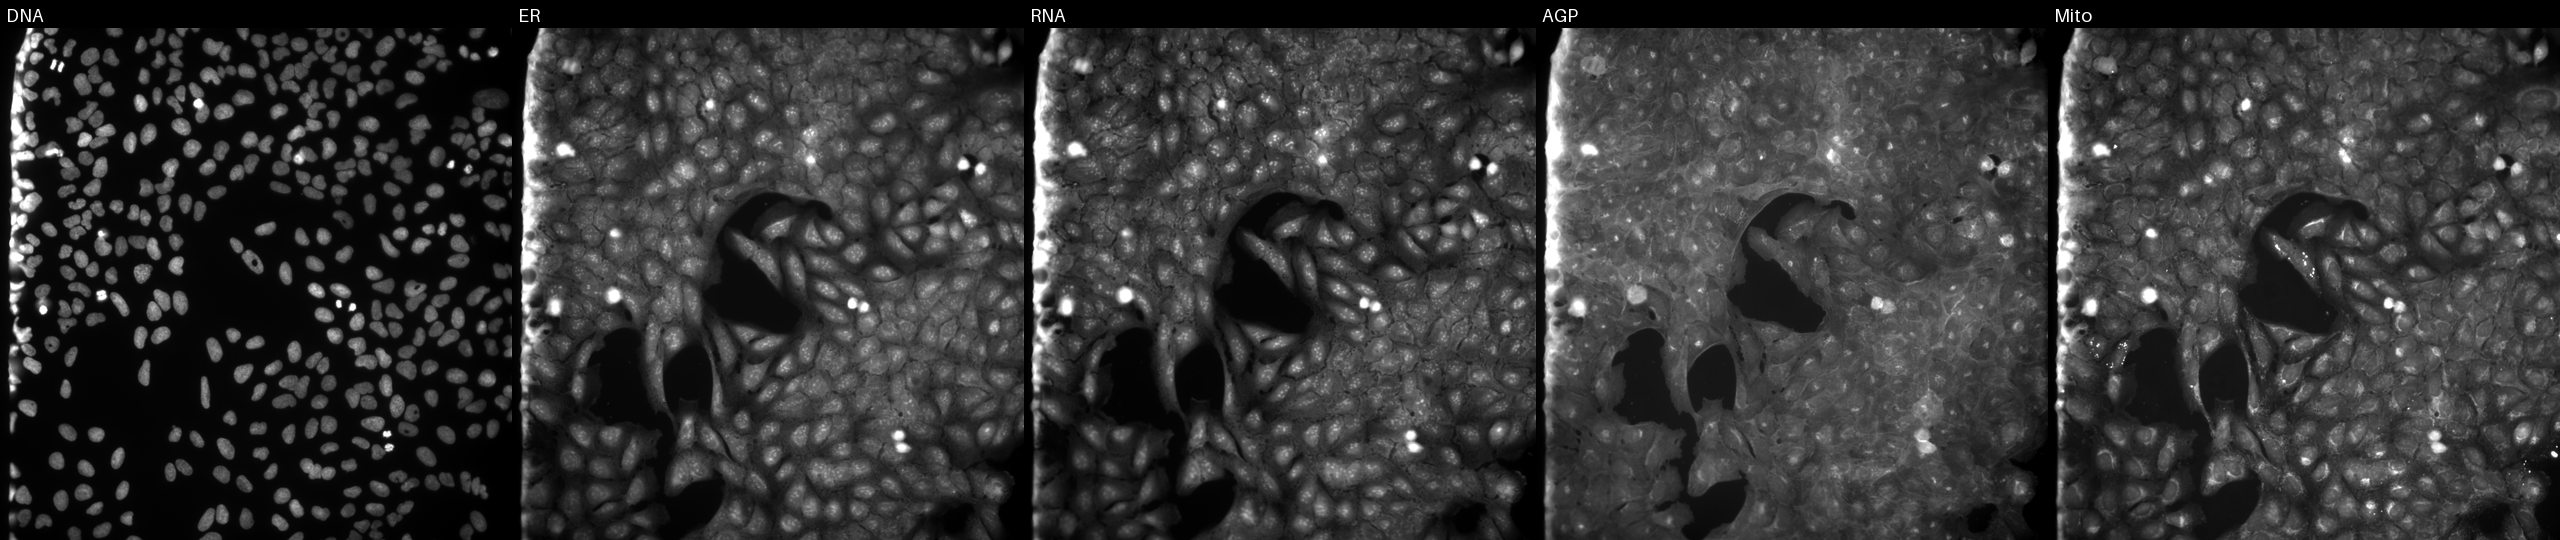
U2OS cells, Cell Painting assay, exposed to a small-molecule compound (InChIKey WRXCHSCIITVFRJ-UHFFFAOYSA-N). Channels (left→right): DNA (nuclei); ER (endoplasmic reticulum); RNA (nucleoli and cytoplasmic RNA); AGP (actin cytoskeleton, Golgi, and plasma membrane); Mito (mitochondria). Each panel is percentile-stretched 16-bit fluorescence.